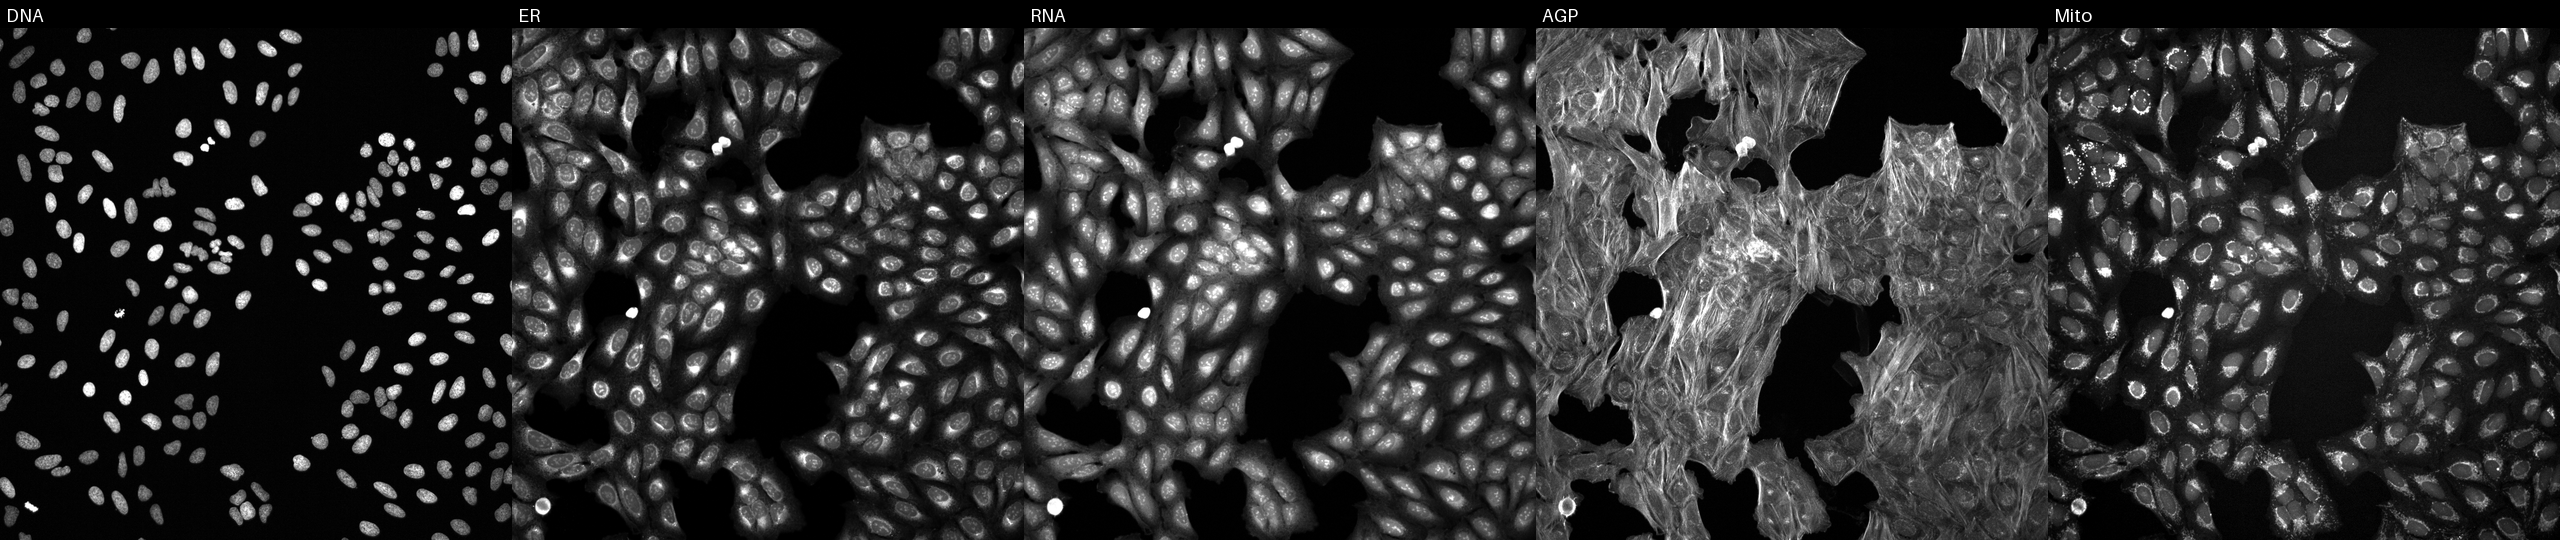
Panels show, left to right, DNA (nuclei); ER (endoplasmic reticulum); RNA (nucleoli and cytoplasmic RNA); AGP (actin cytoskeleton, Golgi, and plasma membrane); Mito (mitochondria). U2OS osteosarcoma cells exposed to a small-molecule compound [SMILES: O=C1NC(=O)c2cc(Nc3ccc(F)cc3)c(Nc3ccc(F)cc3)cc21] (JUMP id JCP2022_079715). Cell Painting assay, JUMP-CP dataset.